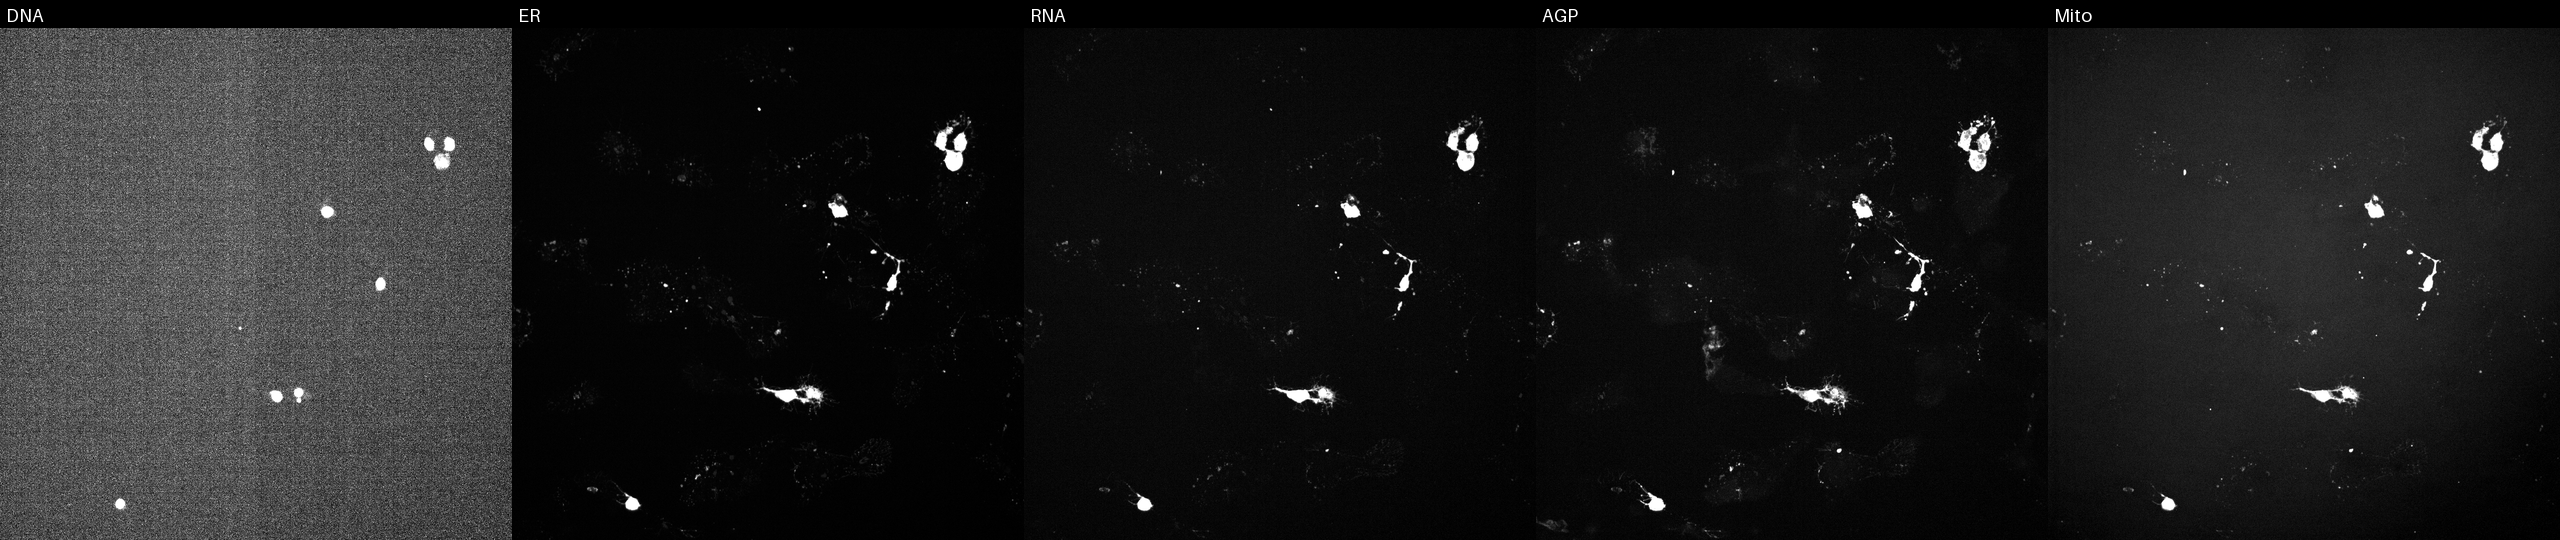
JUMP Cell Painting — TARGET2 plate. U2OS cells treated with a small-molecule compound (InChIKey IAYGCINLNONXHY-UHFFFAOYSA-N) [SMILES: NC(=O)Nc1cc(-c2cccc(F)c2)sc1C(=O)NC1CCCNC1]. The five panels, left to right, show DNA (nuclei); ER (endoplasmic reticulum); RNA (nucleoli and cytoplasmic RNA); AGP (actin cytoskeleton, Golgi, and plasma membrane); Mito (mitochondria).